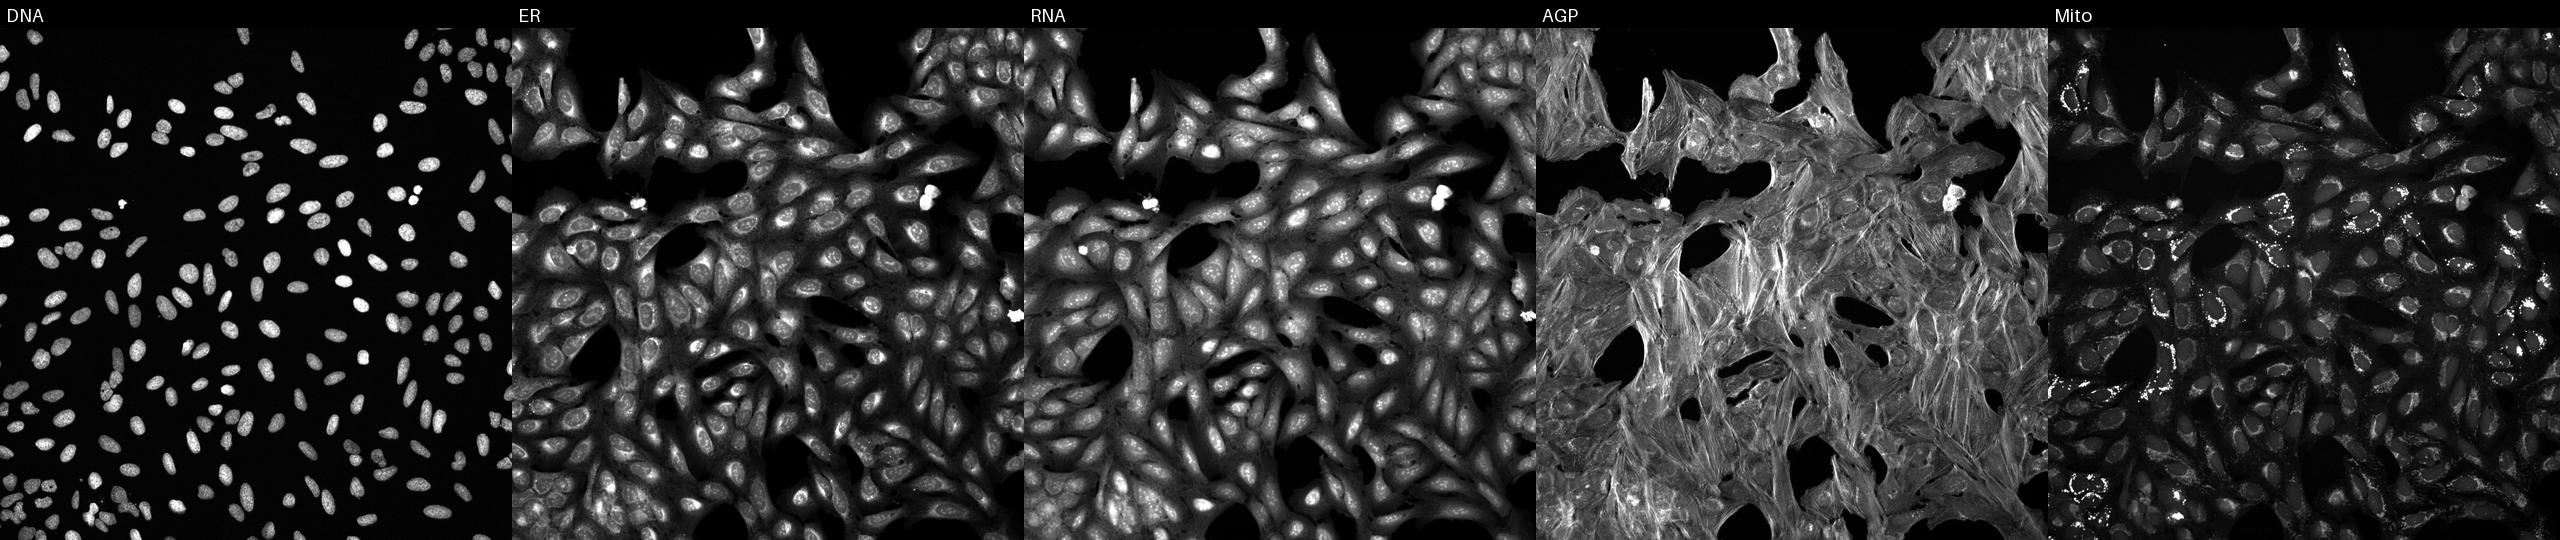
JUMP Cell Painting — COMPOUND plate. U2OS cells exposed to a small-molecule compound (InChIKey GSBMQDQLXVOMFH-UHFFFAOYSA-N). The five panels, left to right, show DNA (nuclei); ER (endoplasmic reticulum); RNA (nucleoli and cytoplasmic RNA); AGP (actin cytoskeleton, Golgi, and plasma membrane); Mito (mitochondria). Source 6, plate 110000293082, well M10.